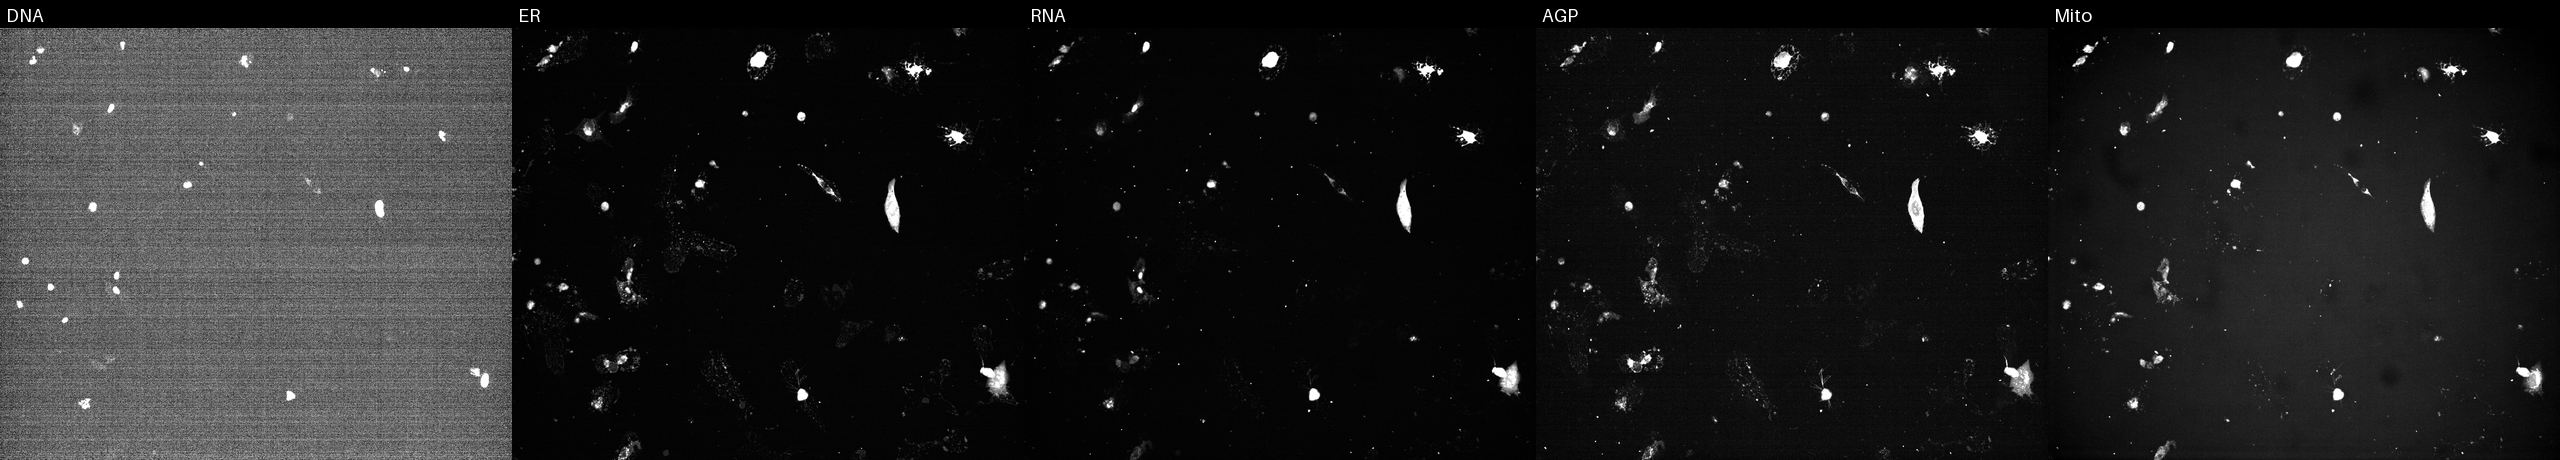
High-content fluorescence microscopy (Cell Painting). Cell line: U2OS. Perturbation: perturbed with a small-molecule compound (InChIKey BBDGBGOVJPEFBT-UHFFFAOYSA-N) [SMILES: c1cc(-c2cnn3cc(-c4ccc(N5CCNCC5)cc4)cnc23)c2cccnc2c1]. Channels (left→right): DNA (nuclei); ER (endoplasmic reticulum); RNA (nucleoli and cytoplasmic RNA); AGP (actin cytoskeleton, Golgi, and plasma membrane); Mito (mitochondria).